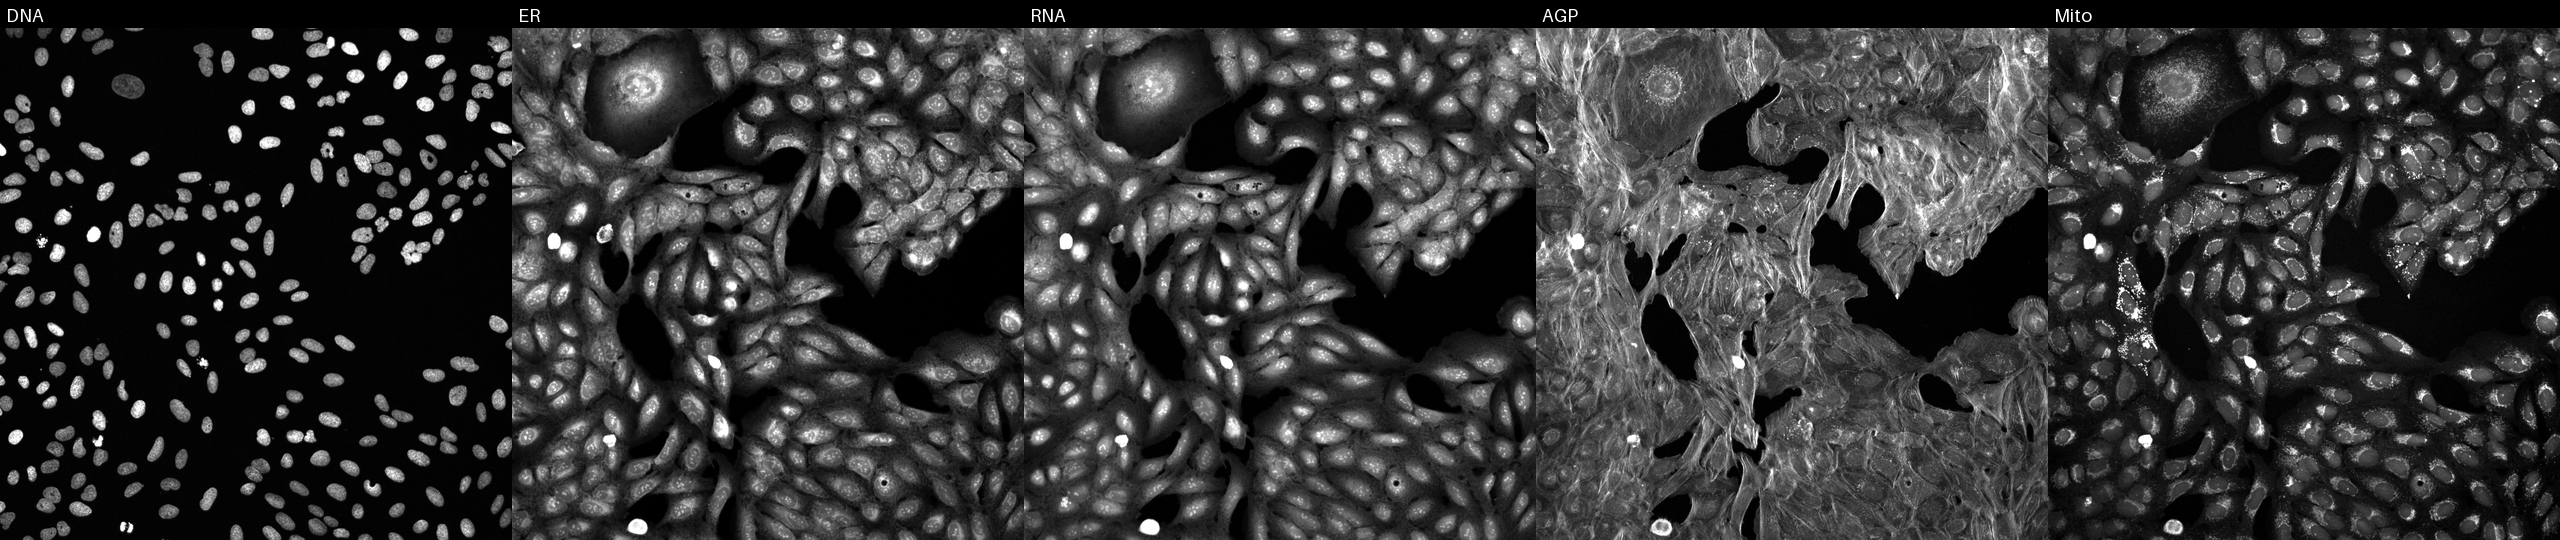
Five-channel Cell Painting image of U2OS cells treated with a small-molecule compound (InChIKey PMATZTZNYRCHOR-UHFFFAOYSA-N) (JUMP id JCP2022_069491). Channels (left→right): Hoechst 33342, concanavalin A, SYTO 14, phalloidin and WGA, MitoTracker.